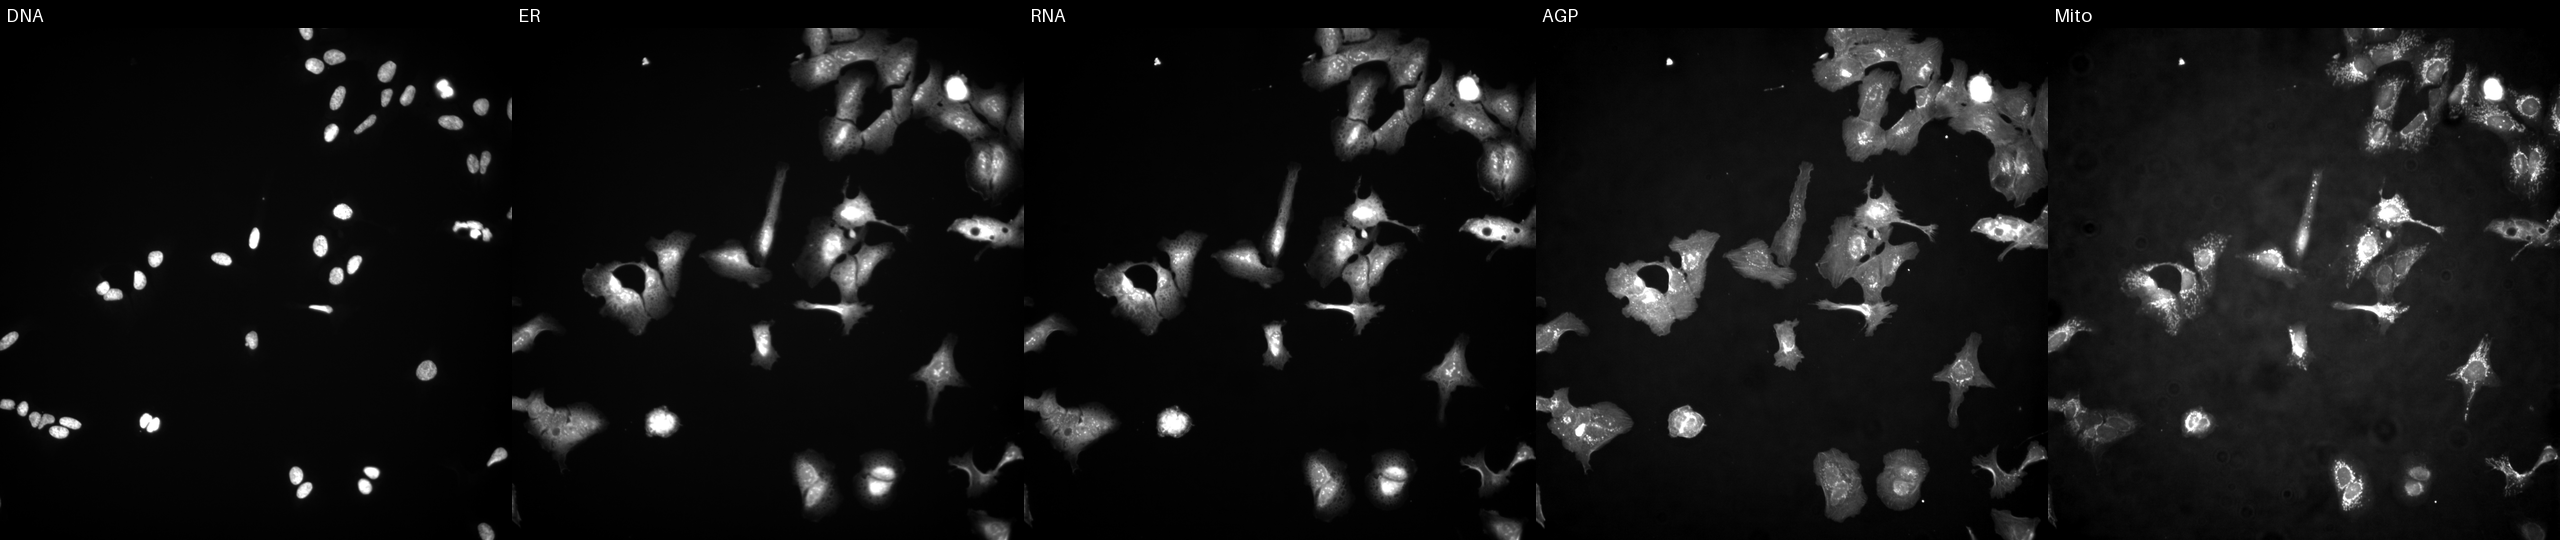
Channels (left→right): DNA, ER, RNA, AGP, and Mito. U2OS osteosarcoma cells with CDX2 overexpressed (ORF) (JUMP id JCP2022_905591). Cell Painting assay, JUMP-CP dataset. Source 4, plate BR00117035, well O11.